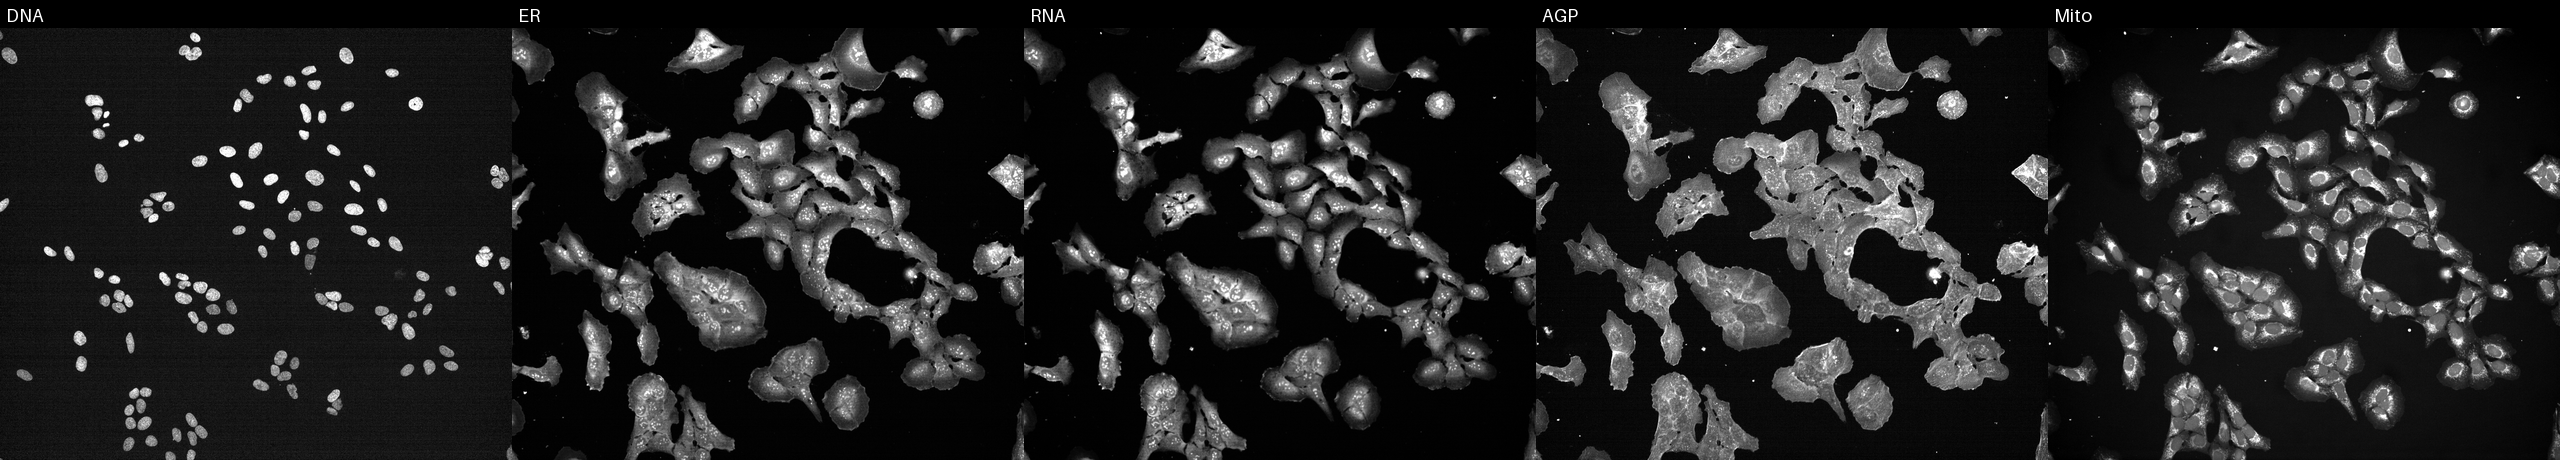
Panels show, left to right, DNA, ER, RNA, AGP, and Mito. U2OS osteosarcoma cells exposed to the positive-control compound TC-S-7004 (JUMP id JCP2022_012818). Cell Painting assay, JUMP-CP dataset.